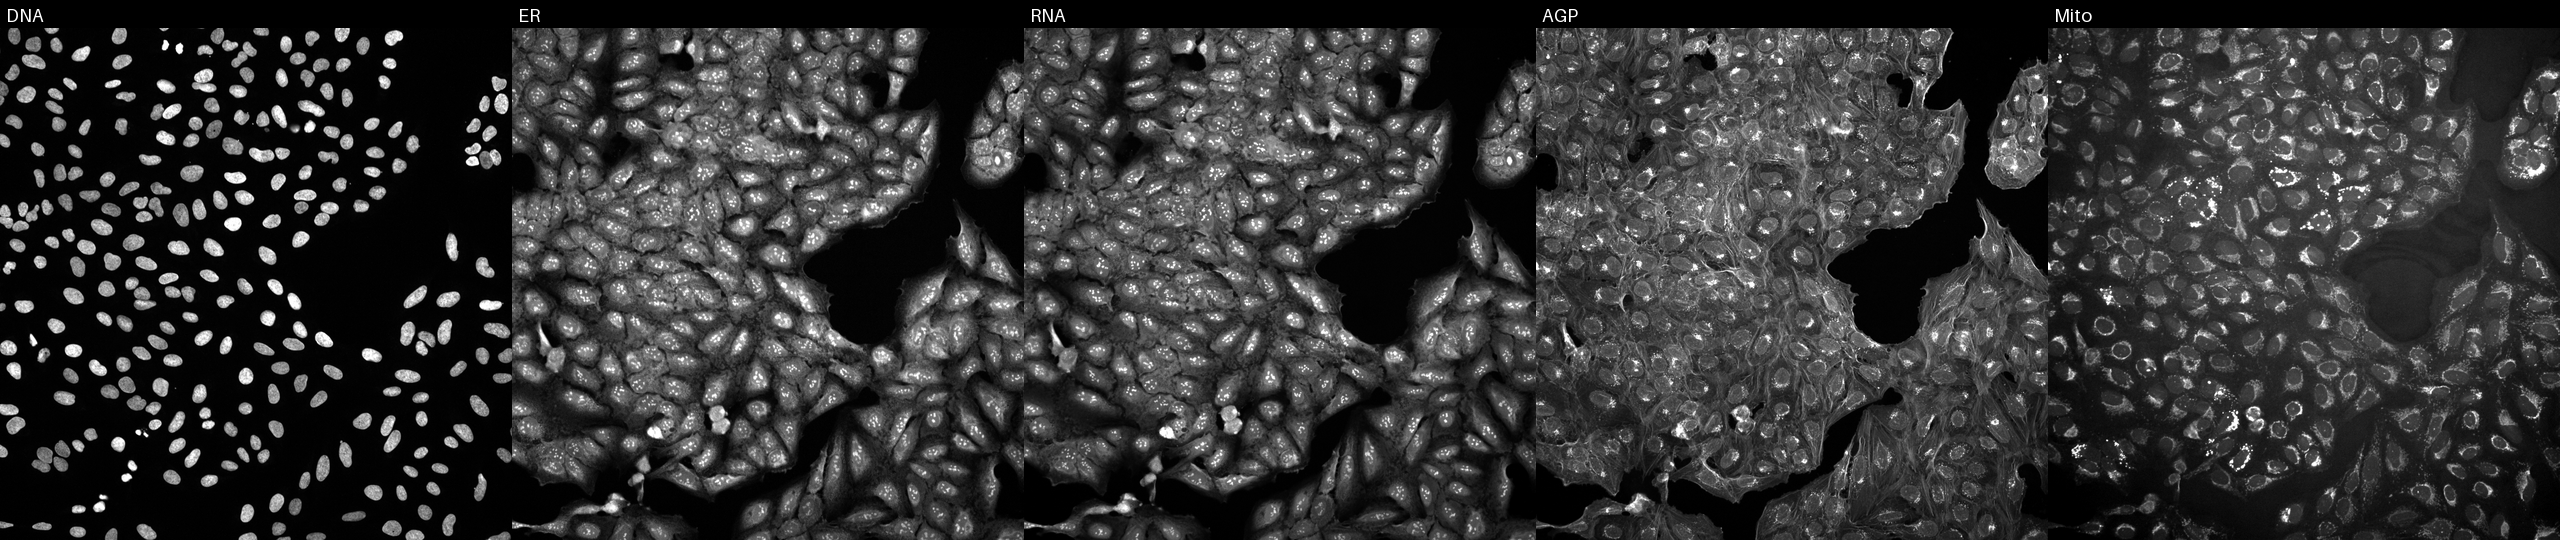
JUMP Cell Painting — COMPOUND plate. U2OS cells untreated (empty-well control) (JUMP id JCP2022_999999). From left to right: Hoechst 33342, concanavalin A, SYTO 14, phalloidin and WGA, MitoTracker.